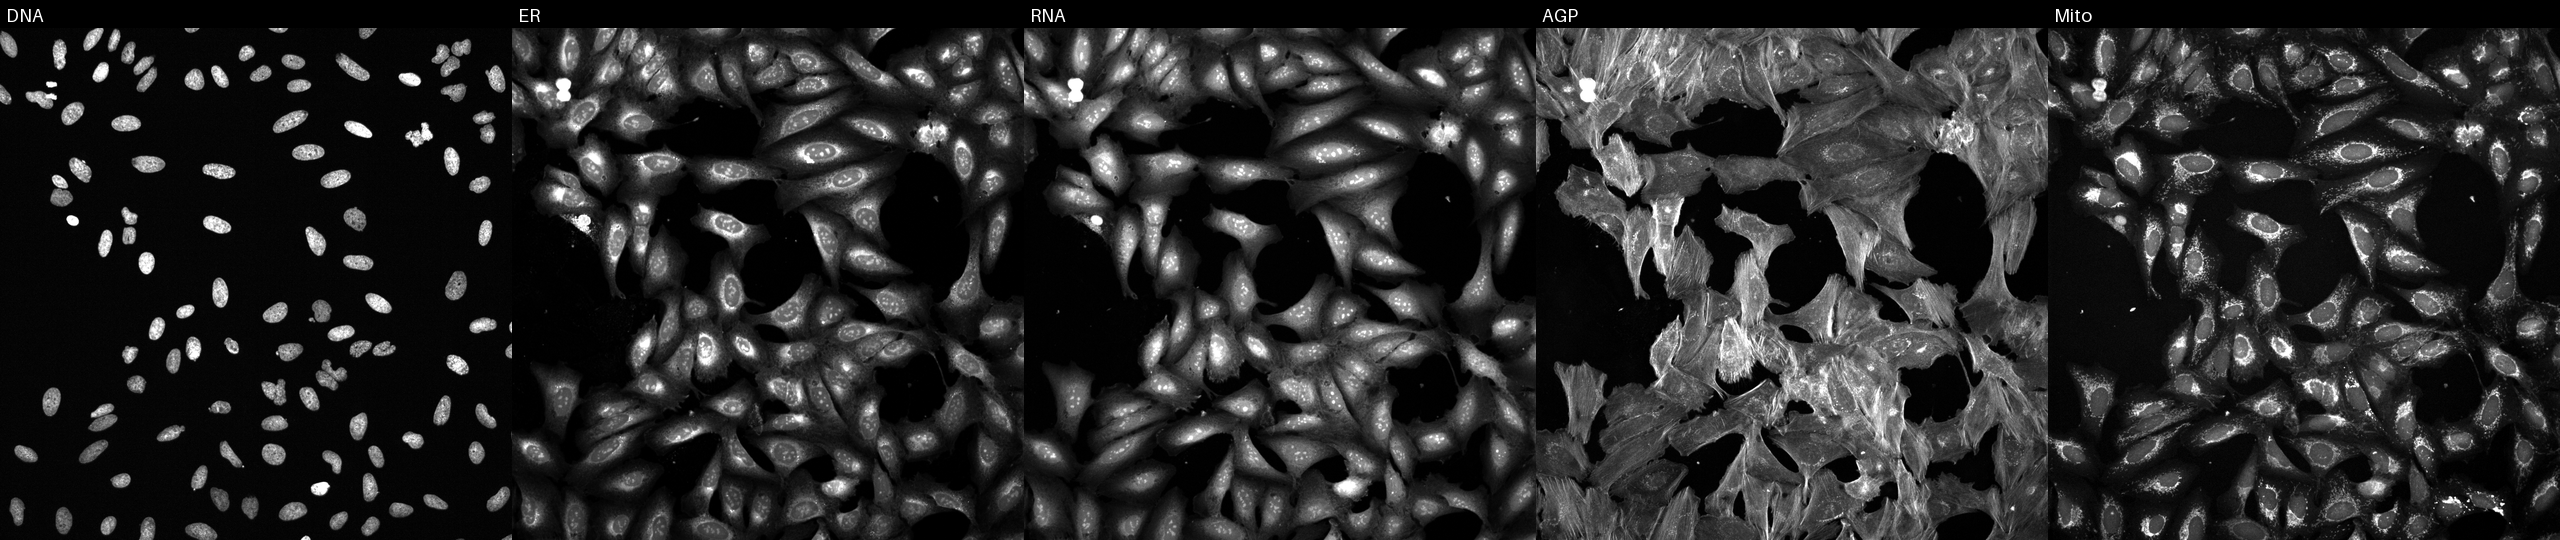
The five panels, left to right, show Hoechst 33342, concanavalin A, SYTO 14, phalloidin and WGA, MitoTracker. U2OS osteosarcoma cells exposed to a small-molecule compound [SMILES: CCOC(=O)C(Cc1ccccc1)NC(=O)c1cc(Cl)c(OCCN2CCN(C)CC2)c(Cl)c1O] (JUMP id JCP2022_036614). Cell Painting assay, JUMP-CP dataset. Source 6, plate 110000293093, well L05.